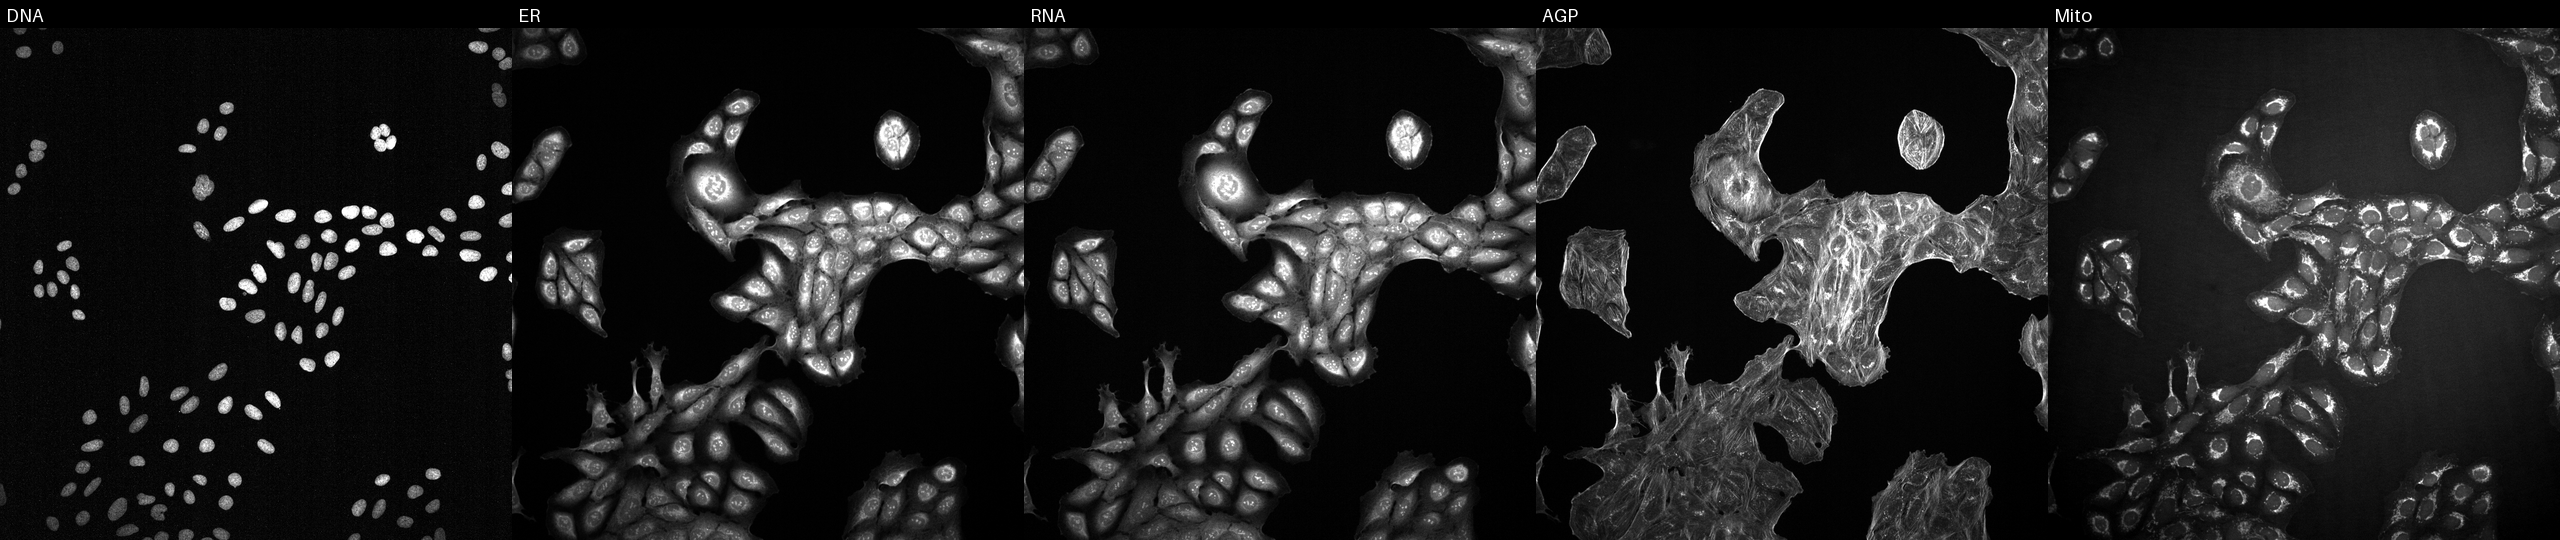
U2OS cells, Cell Painting assay, perturbed with a small-molecule compound (InChIKey XXYGTCZJJLTAGH-UHFFFAOYSA-N) (JUMP id JCP2022_106781). The five panels, left to right, show DNA, ER, RNA, AGP, and Mito. Each panel is percentile-stretched 16-bit fluorescence.